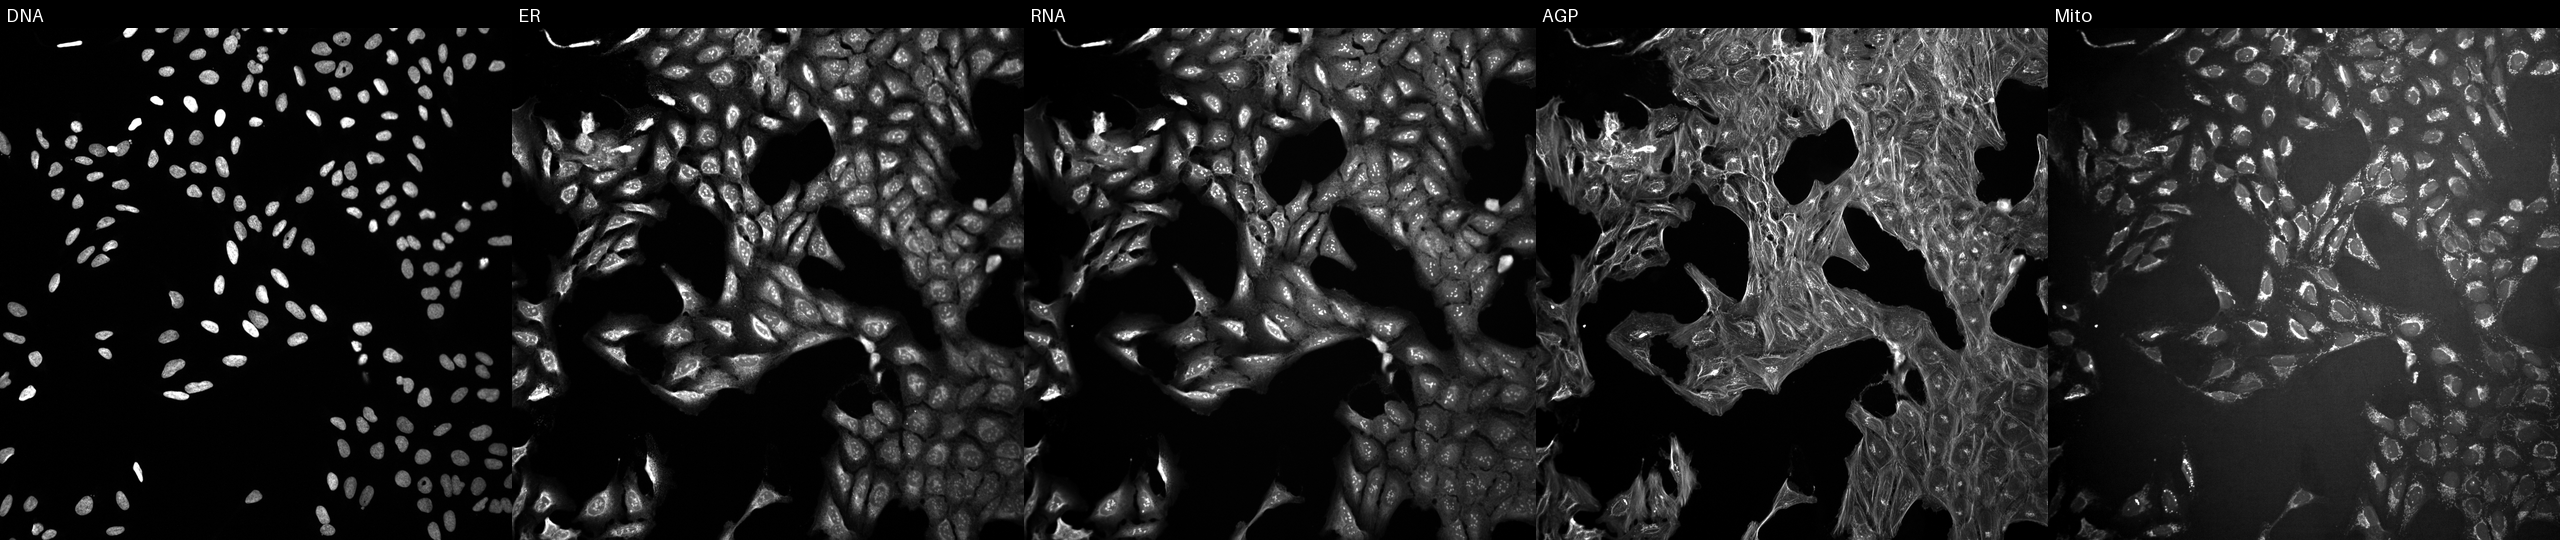
High-content fluorescence microscopy (Cell Painting). Cell line: U2OS. Perturbation: treated with DMSO vehicle only (negative control). From left to right: Hoechst 33342, concanavalin A, SYTO 14, phalloidin and WGA, MitoTracker. Source 10, plate Dest210727-153003, well F24.